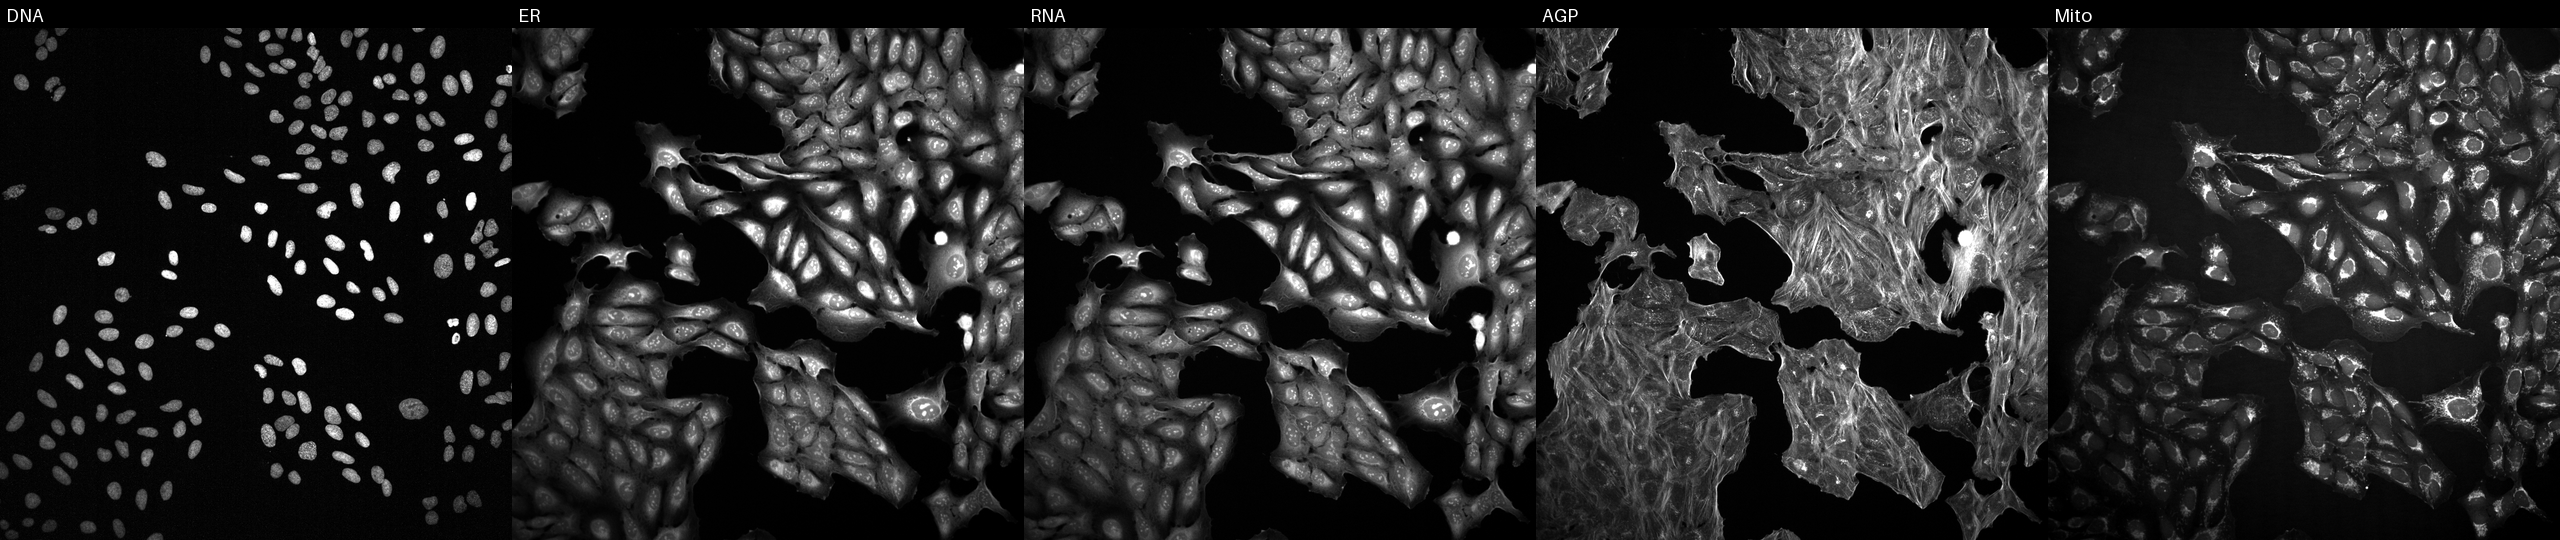
This image strip shows the five Cell Painting channels for a single field of U2OS cells exposed to a small-molecule compound. Panels show, left to right, Hoechst 33342, concanavalin A, SYTO 14, phalloidin and WGA, MitoTracker.